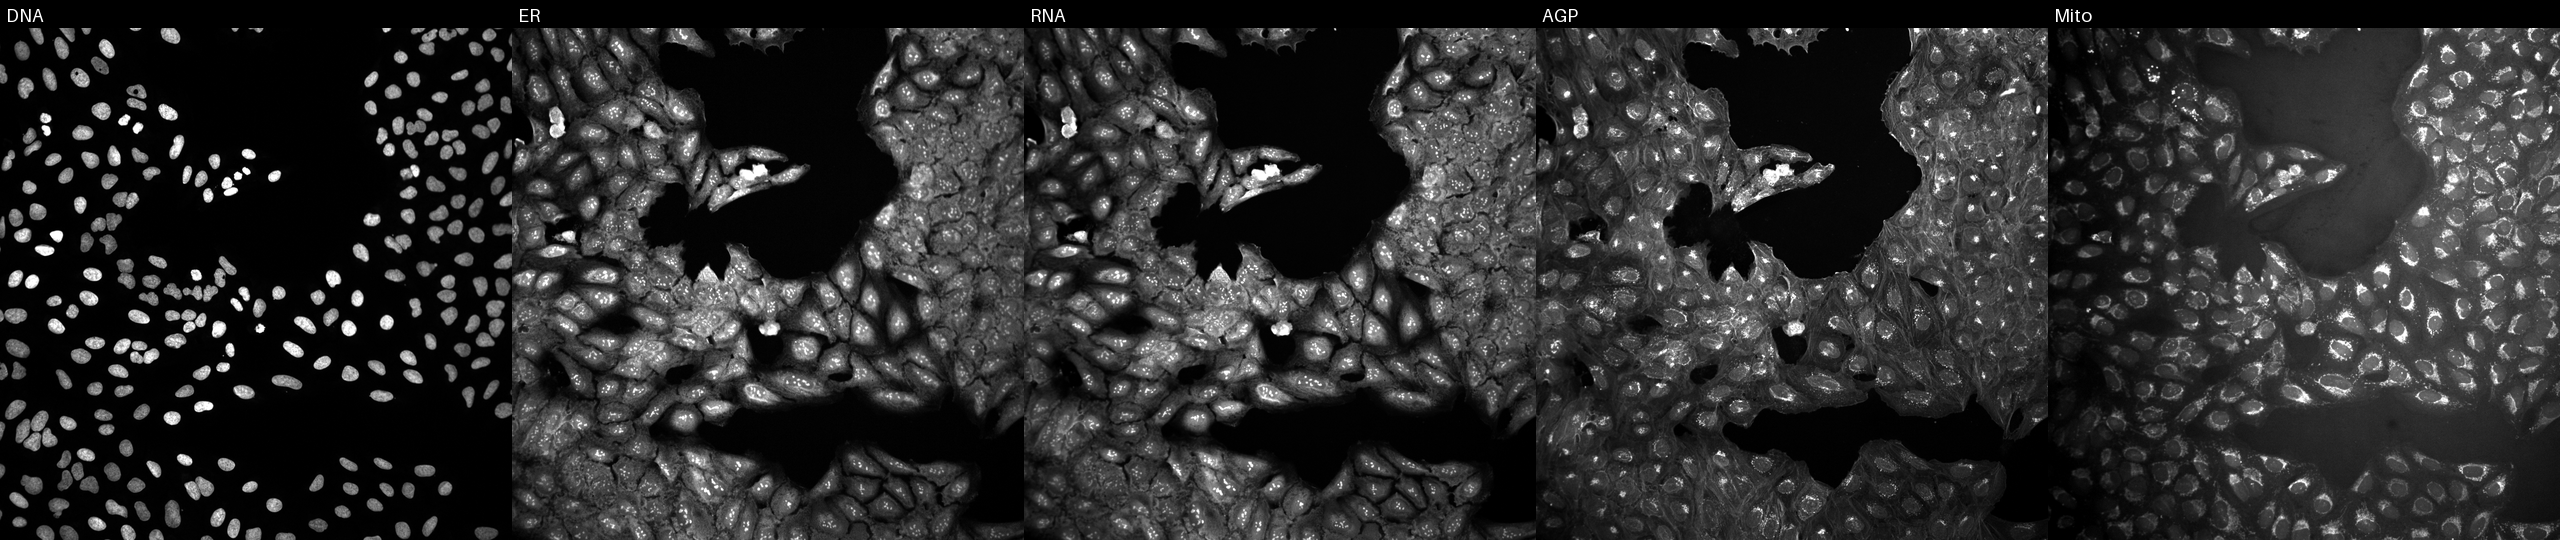
Five-channel Cell Painting image of U2OS cells untreated (empty-well control) (JUMP id JCP2022_999999). The five panels, left to right, show Hoechst 33342, concanavalin A, SYTO 14, phalloidin and WGA, MitoTracker. Source 10, plate Dest210531-152149, well J20.